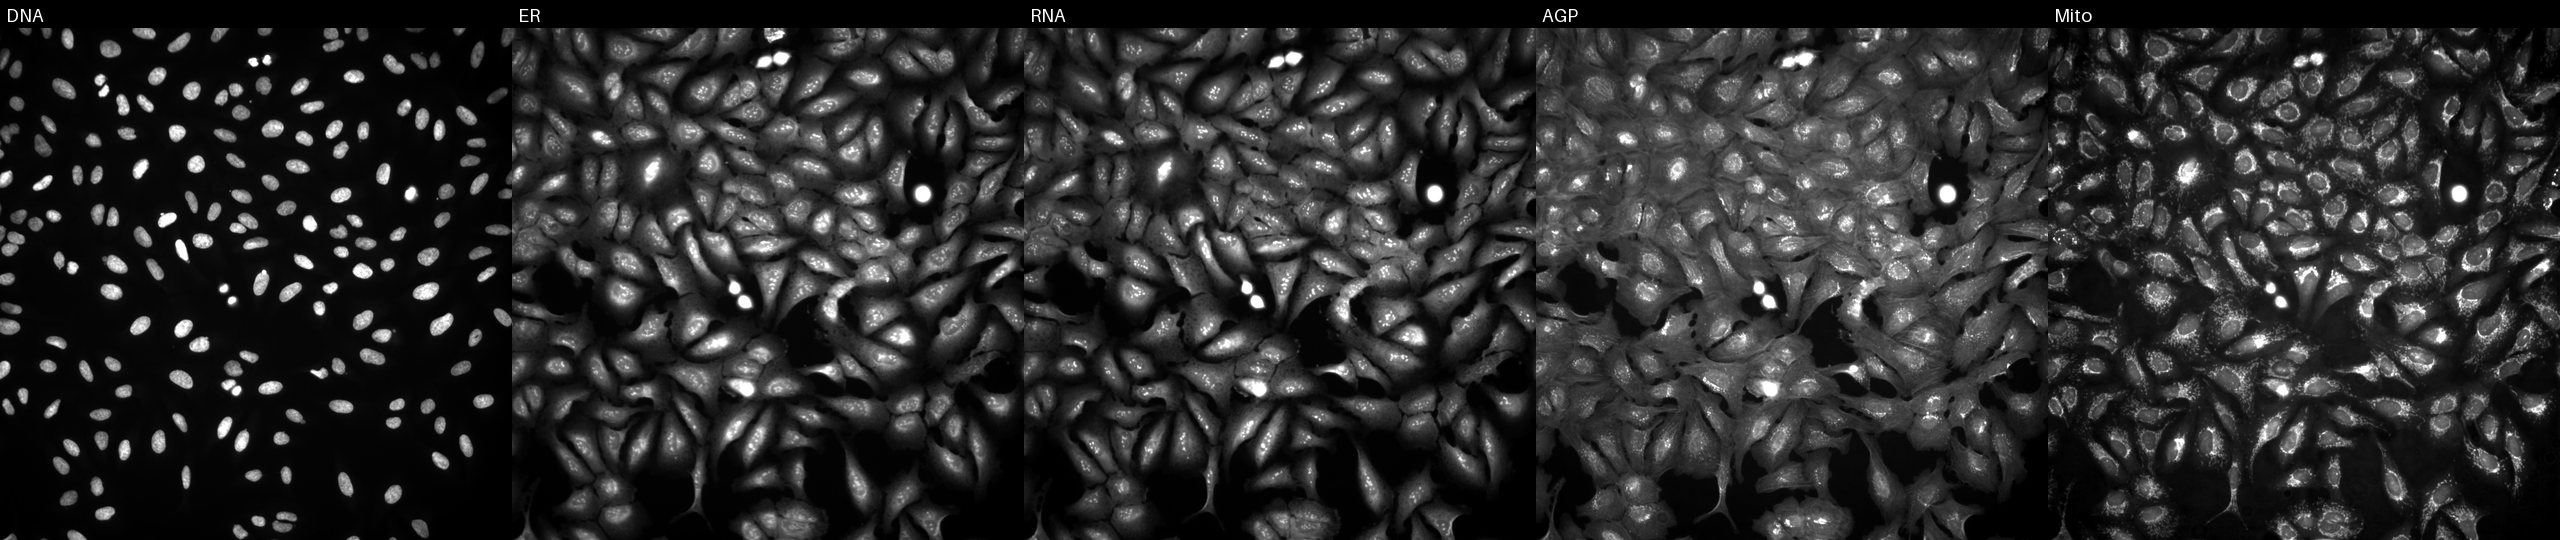
Channels (left→right): DNA, ER, RNA, AGP, and Mito. U2OS osteosarcoma cells overexpressing COA1 via ORF transduction. Cell Painting assay, JUMP-CP dataset.